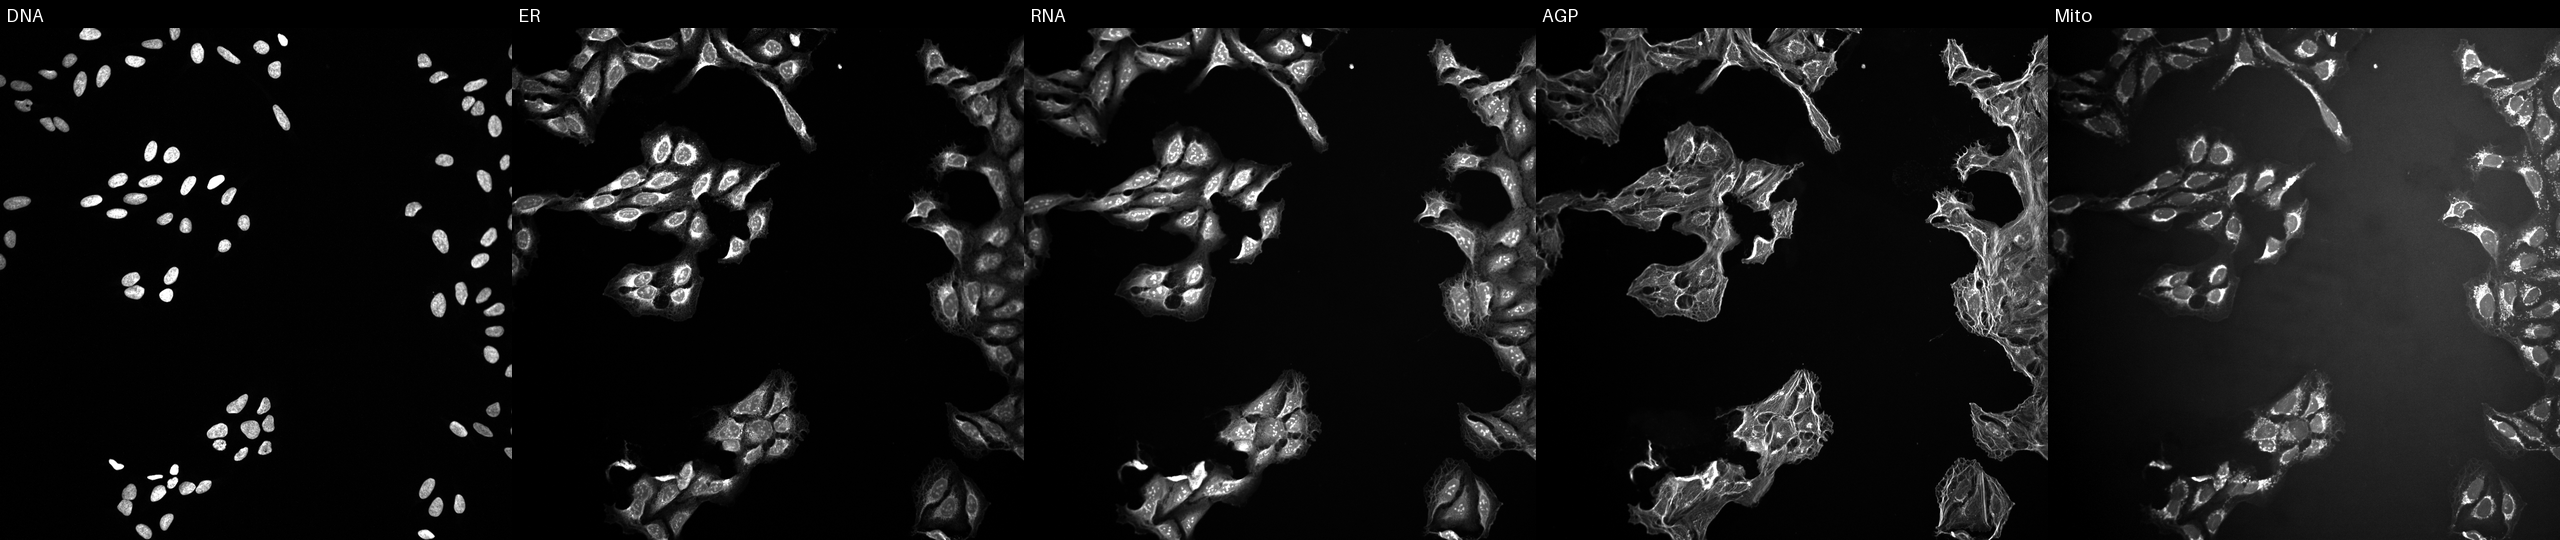
Five-channel Cell Painting image of U2OS cells perturbed with a small-molecule compound (InChIKey QESQGTFWEQMCMH-UHFFFAOYSA-N) (JUMP id JCP2022_072945). Channels (left→right): DNA, ER, RNA, AGP, and Mito.